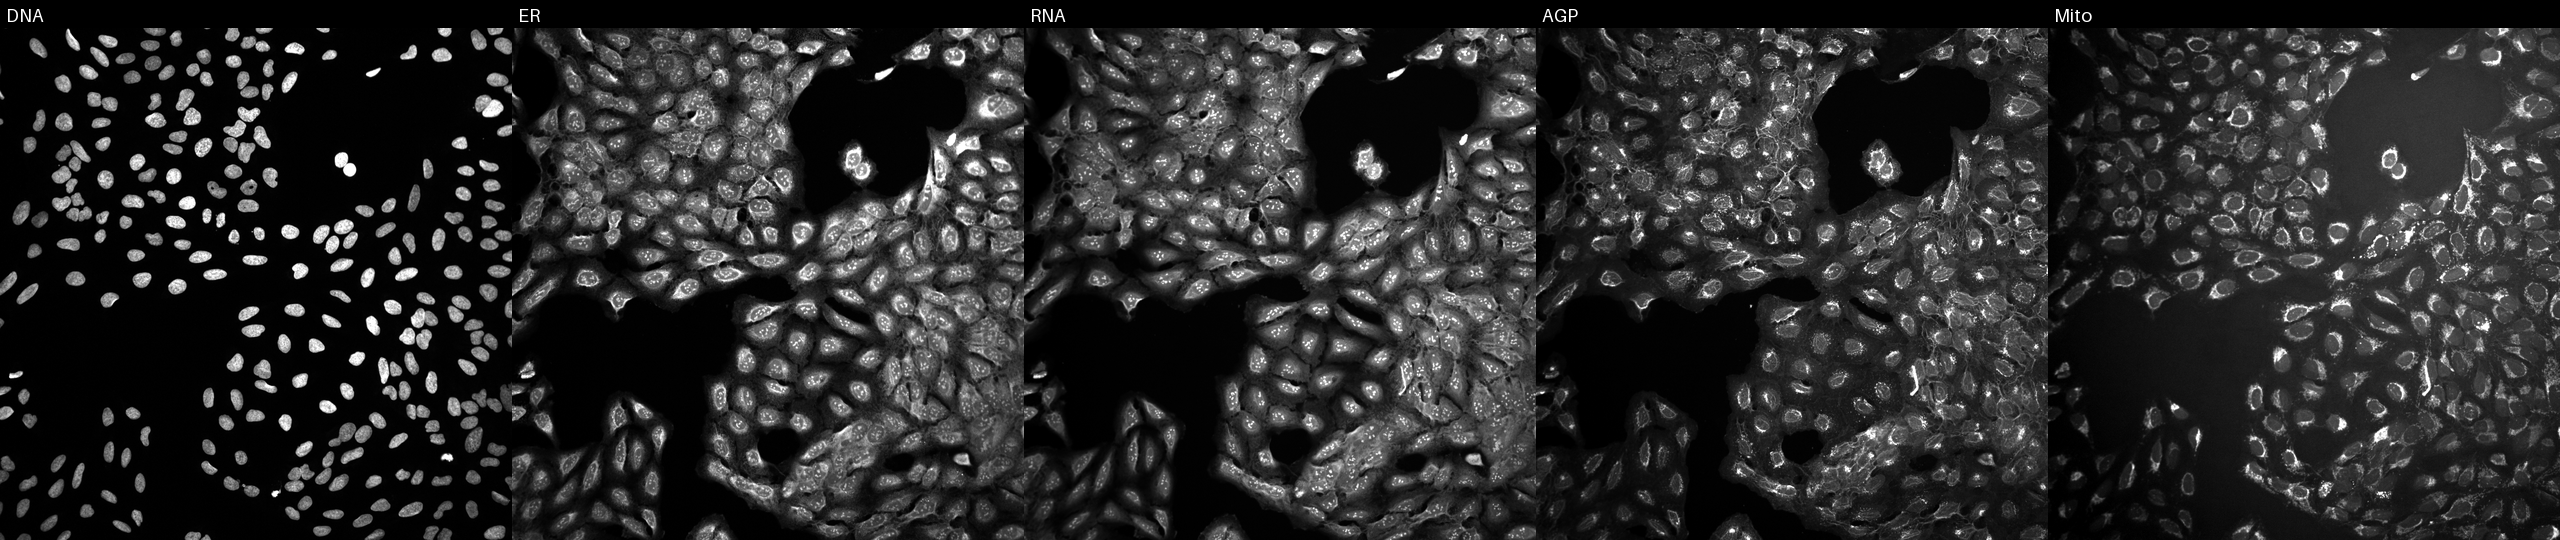
This image strip shows the five Cell Painting channels for a single field of U2OS cells treated with a small-molecule compound (JUMP id JCP2022_068606). Panels show, left to right, DNA, ER, RNA, AGP, and Mito.